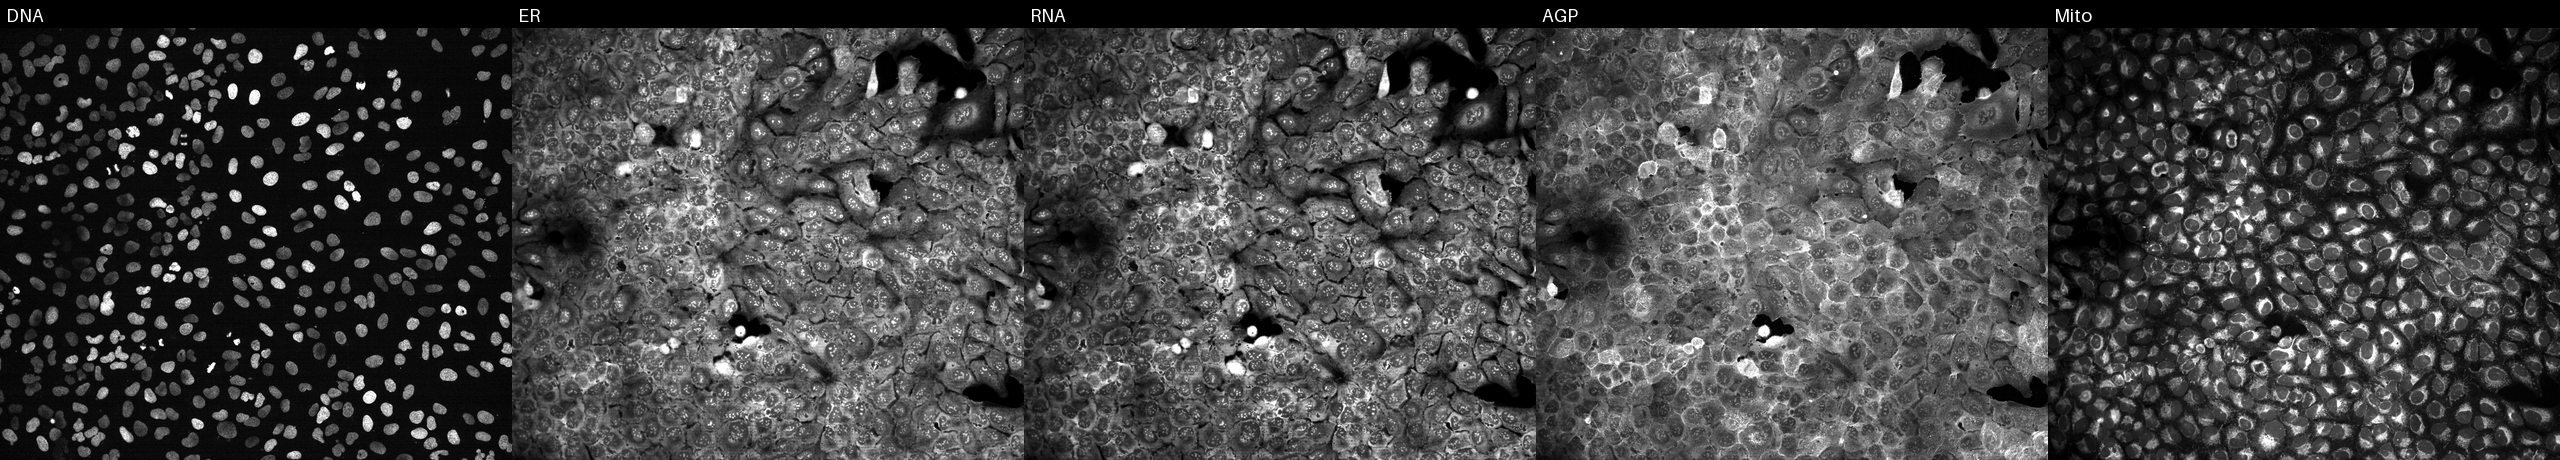
Five-channel Cell Painting image of U2OS cells with SLCO2B1 knocked out by CRISPR (JUMP id JCP2022_806606). From left to right: Hoechst 33342, concanavalin A, SYTO 14, phalloidin and WGA, MitoTracker. Source 13, plate CP-CC9-R3-01, well B16.